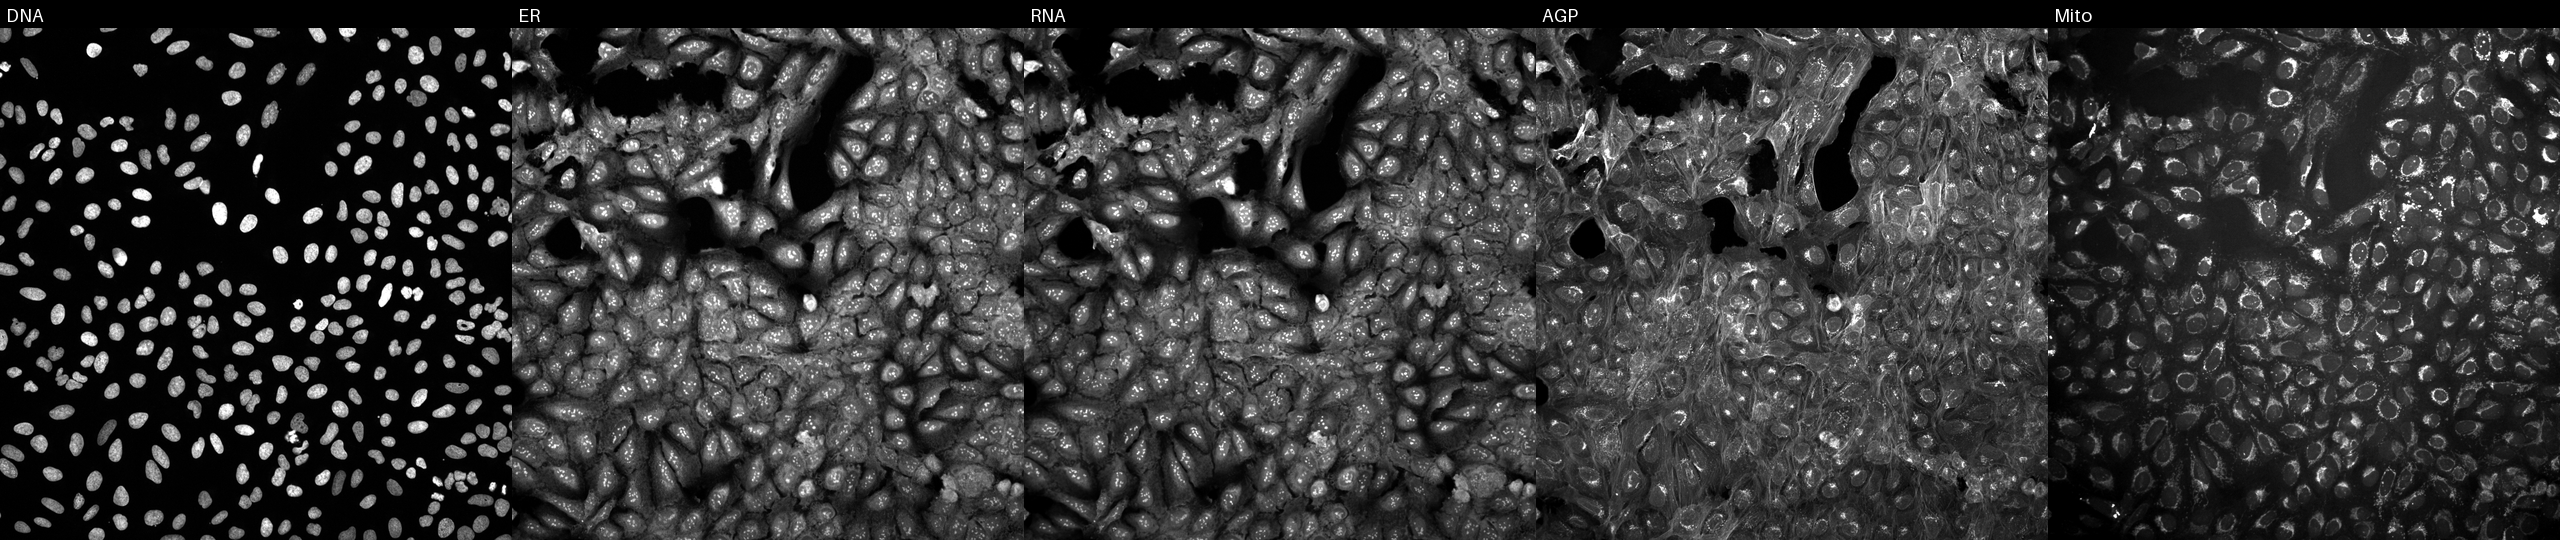
This image strip shows the five Cell Painting channels for a single field of U2OS cells untreated (empty-well control) (JUMP id JCP2022_999999). Panels show, left to right, Hoechst 33342, concanavalin A, SYTO 14, phalloidin and WGA, MitoTracker.